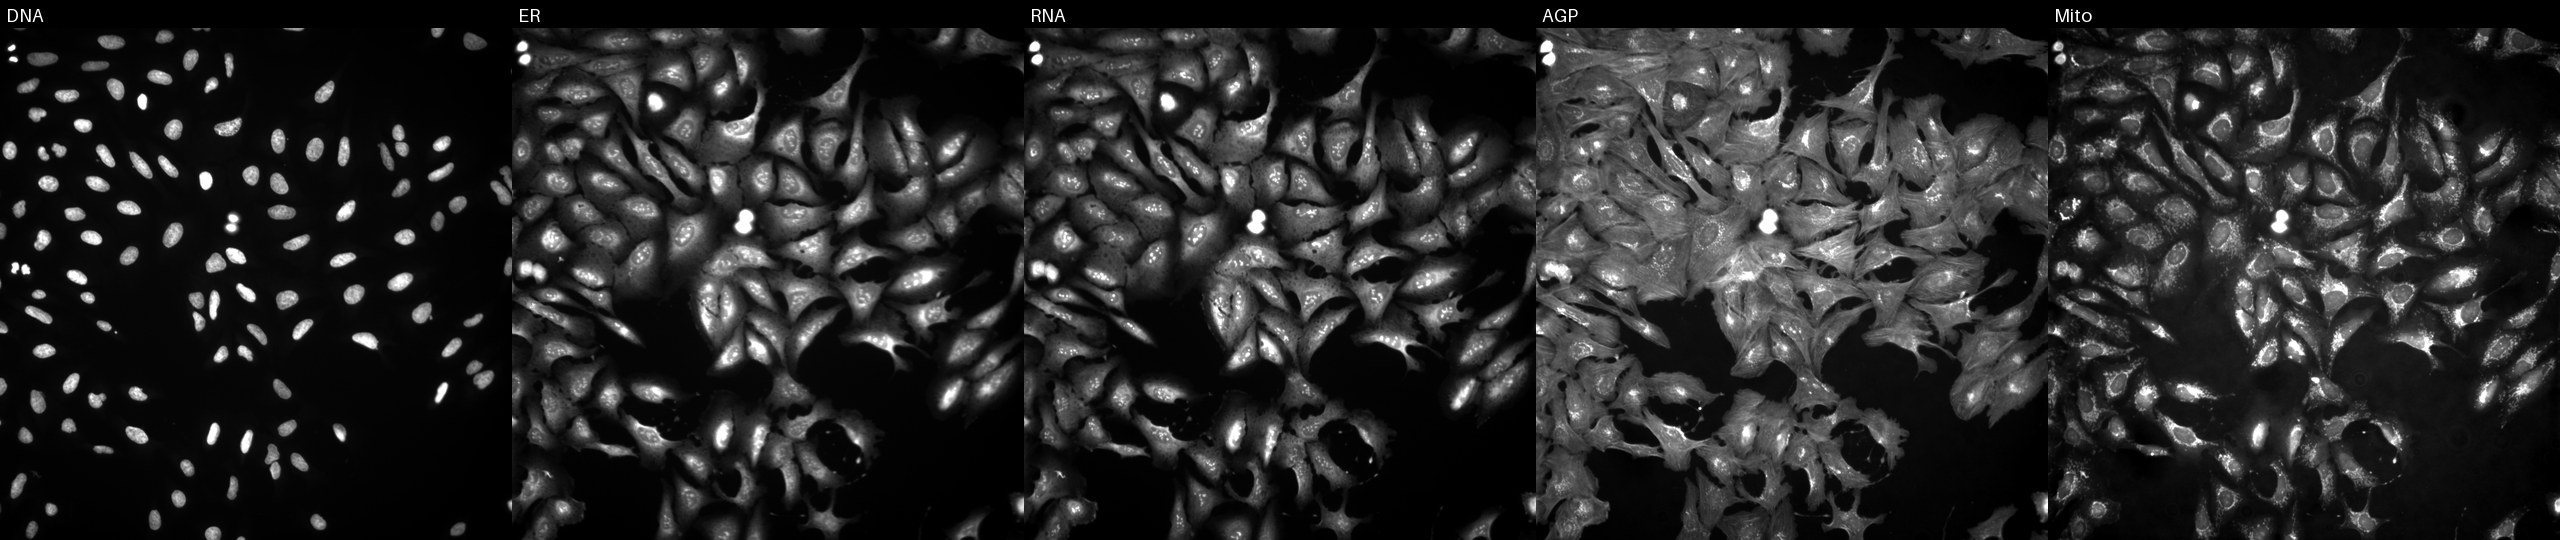
JUMP Cell Painting — ORF plate. U2OS cells transduced with an ORF construct for PTGER4. From left to right: Hoechst 33342, concanavalin A, SYTO 14, phalloidin and WGA, MitoTracker. Source 4, plate BR00124784, well A20.